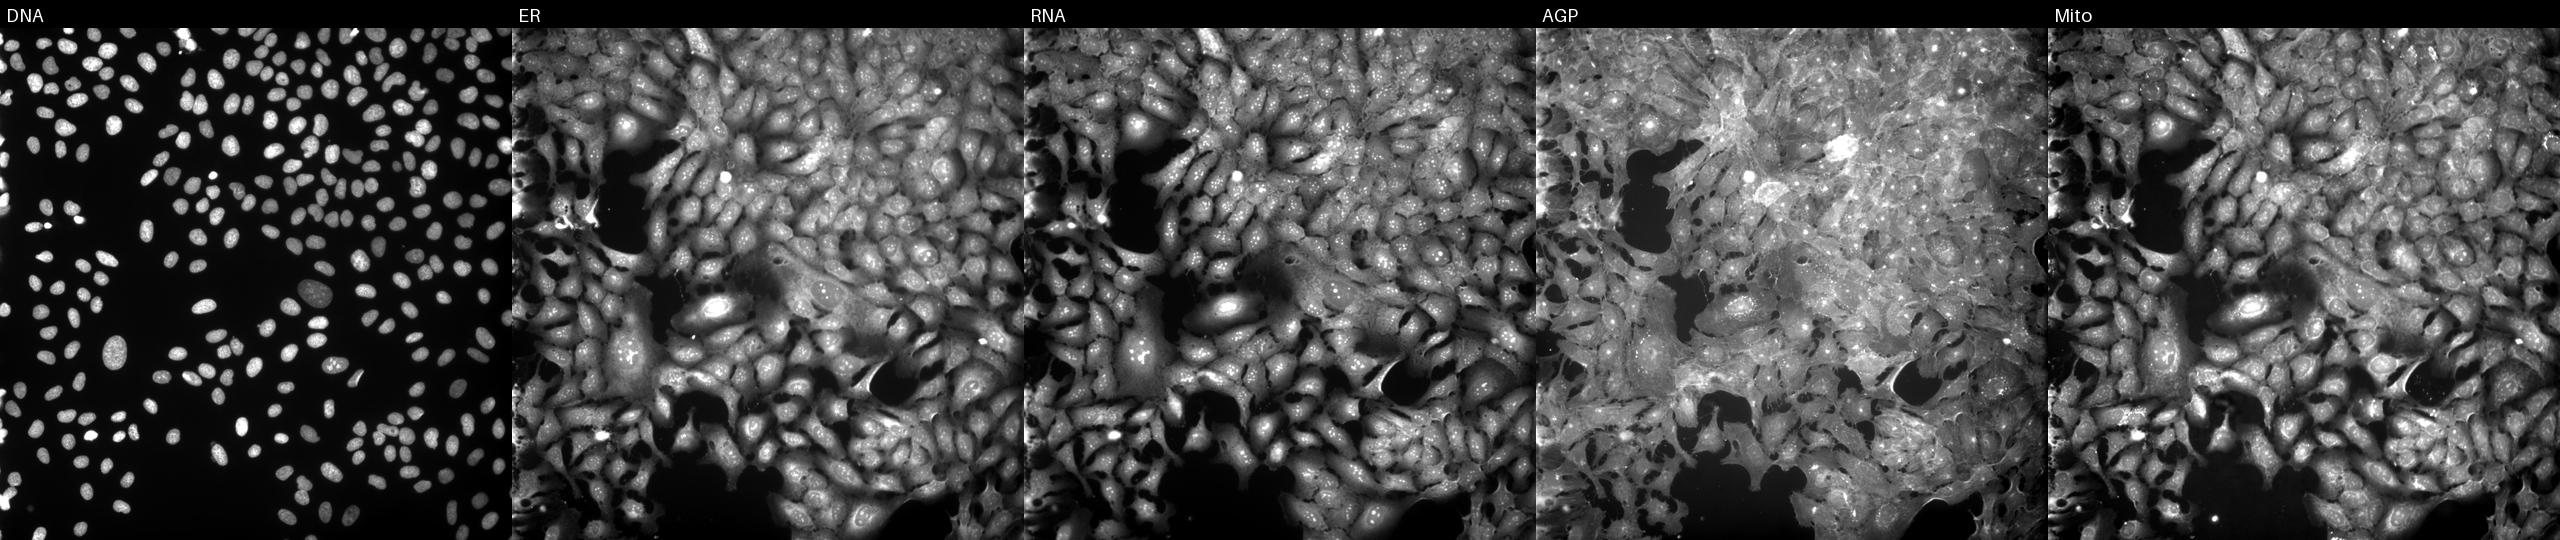
The five panels, left to right, show DNA (nuclei); ER (endoplasmic reticulum); RNA (nucleoli and cytoplasmic RNA); AGP (actin cytoskeleton, Golgi, and plasma membrane); Mito (mitochondria). U2OS osteosarcoma cells exposed to the positive-control compound FK-866. Cell Painting assay, JUMP-CP dataset.